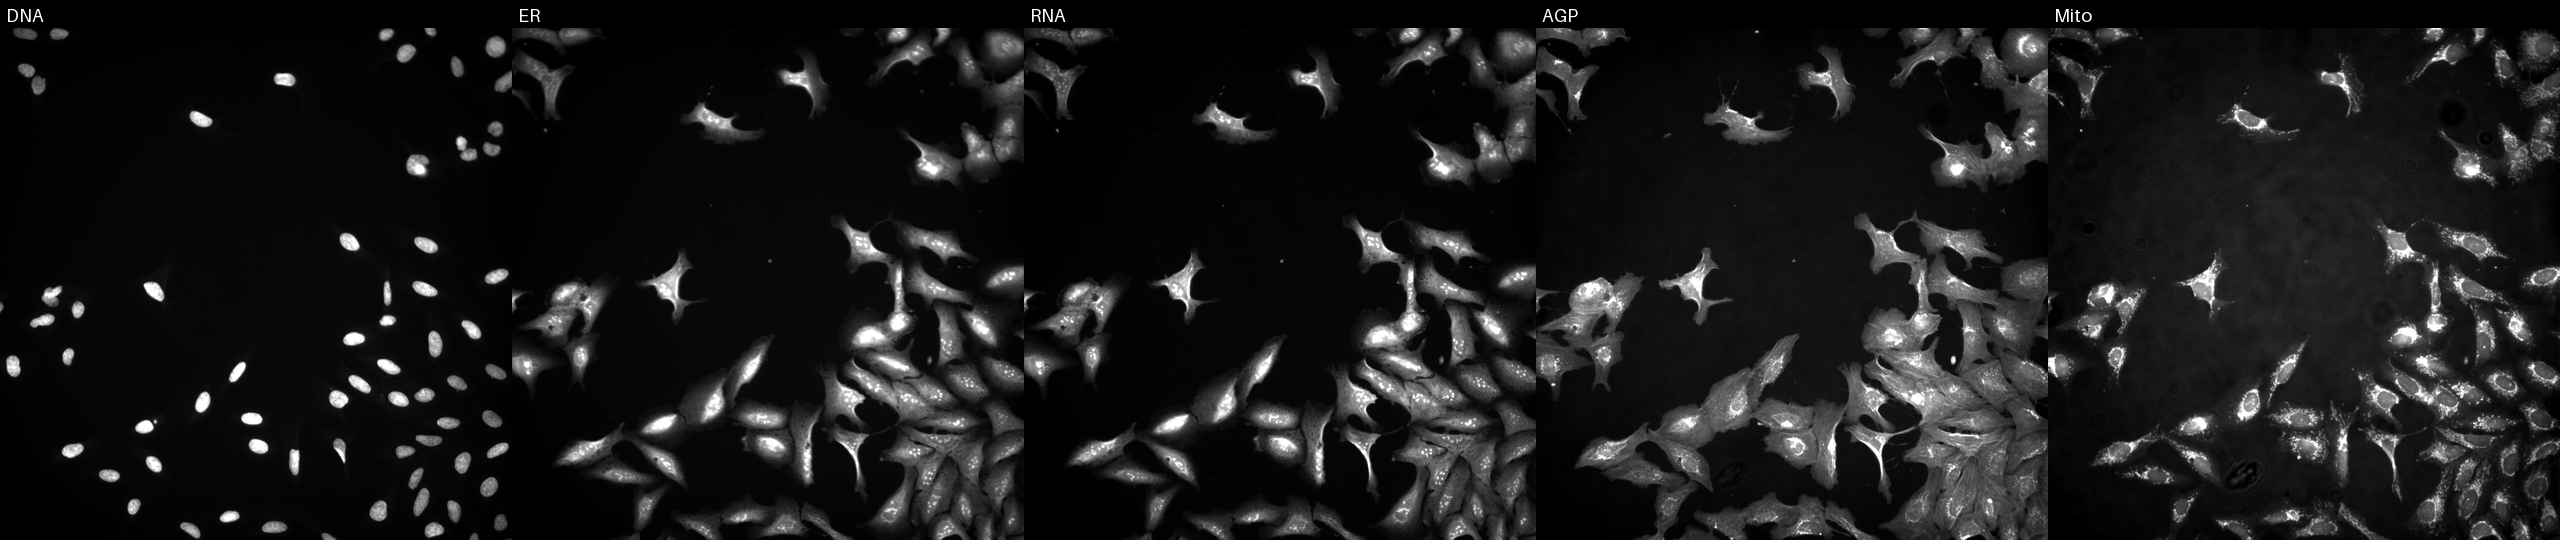
High-content fluorescence microscopy (Cell Painting). Cell line: U2OS. Perturbation: with ARID3B overexpressed (ORF) (JUMP id JCP2022_910749). The five panels, left to right, show DNA, ER, RNA, AGP, and Mito.